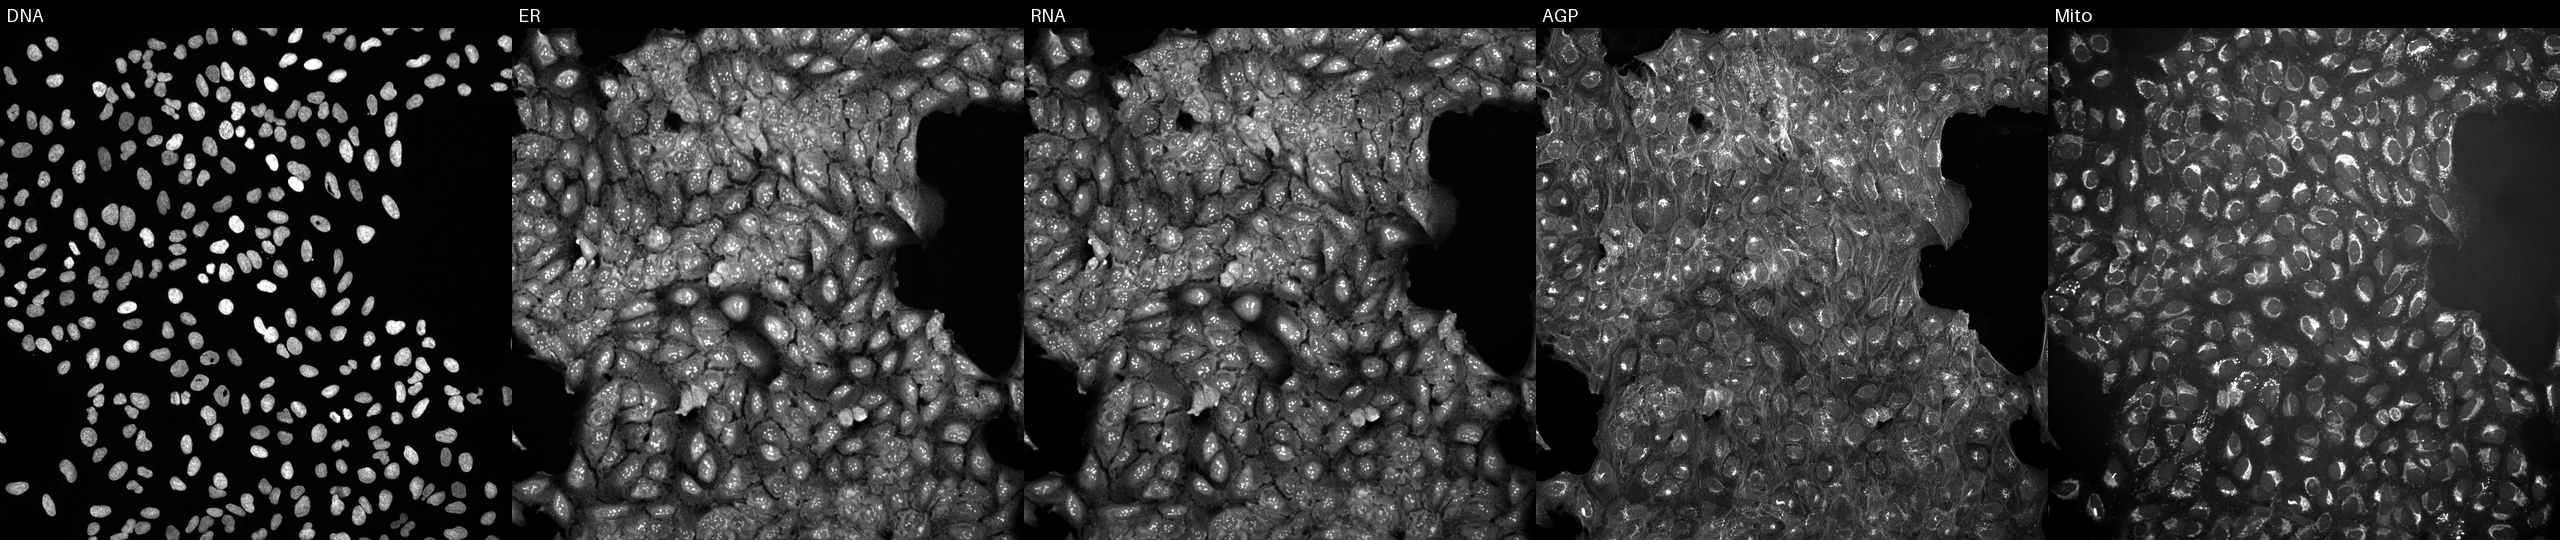
High-content fluorescence microscopy (Cell Painting). Cell line: U2OS. Perturbation: in an empty control well (no perturbation). Channels (left→right): Hoechst 33342, concanavalin A, SYTO 14, phalloidin and WGA, MitoTracker.